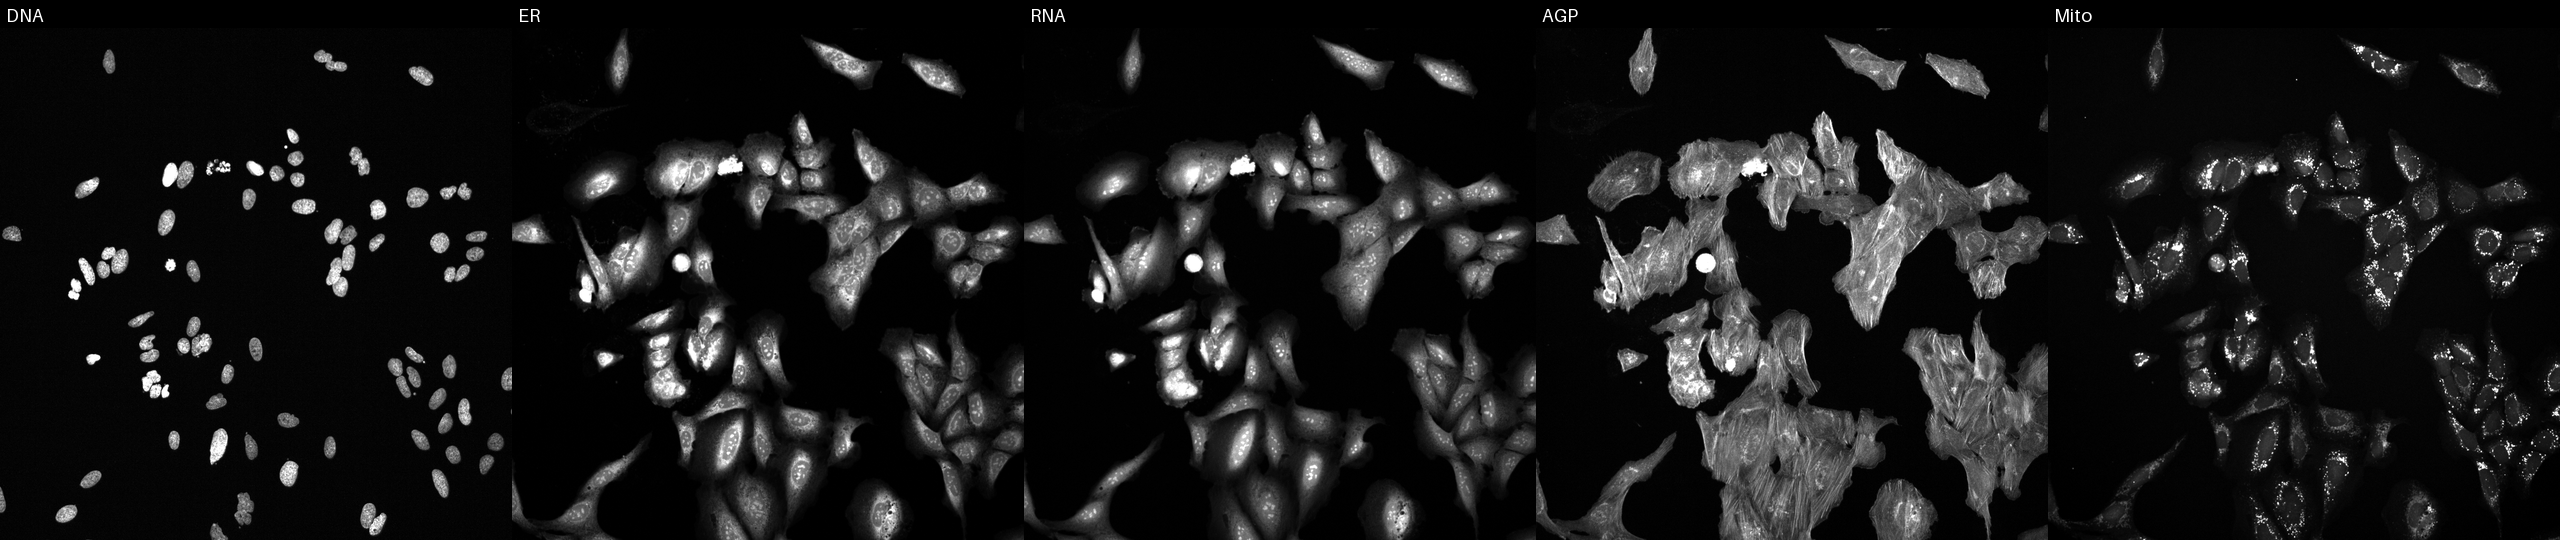
This image strip shows the five Cell Painting channels for a single field of U2OS cells perturbed with a small-molecule compound (InChIKey UTBOEBCWXGDOGI-UHFFFAOYSA-N). Channels (left→right): DNA (nuclei); ER (endoplasmic reticulum); RNA (nucleoli and cytoplasmic RNA); AGP (actin cytoskeleton, Golgi, and plasma membrane); Mito (mitochondria).